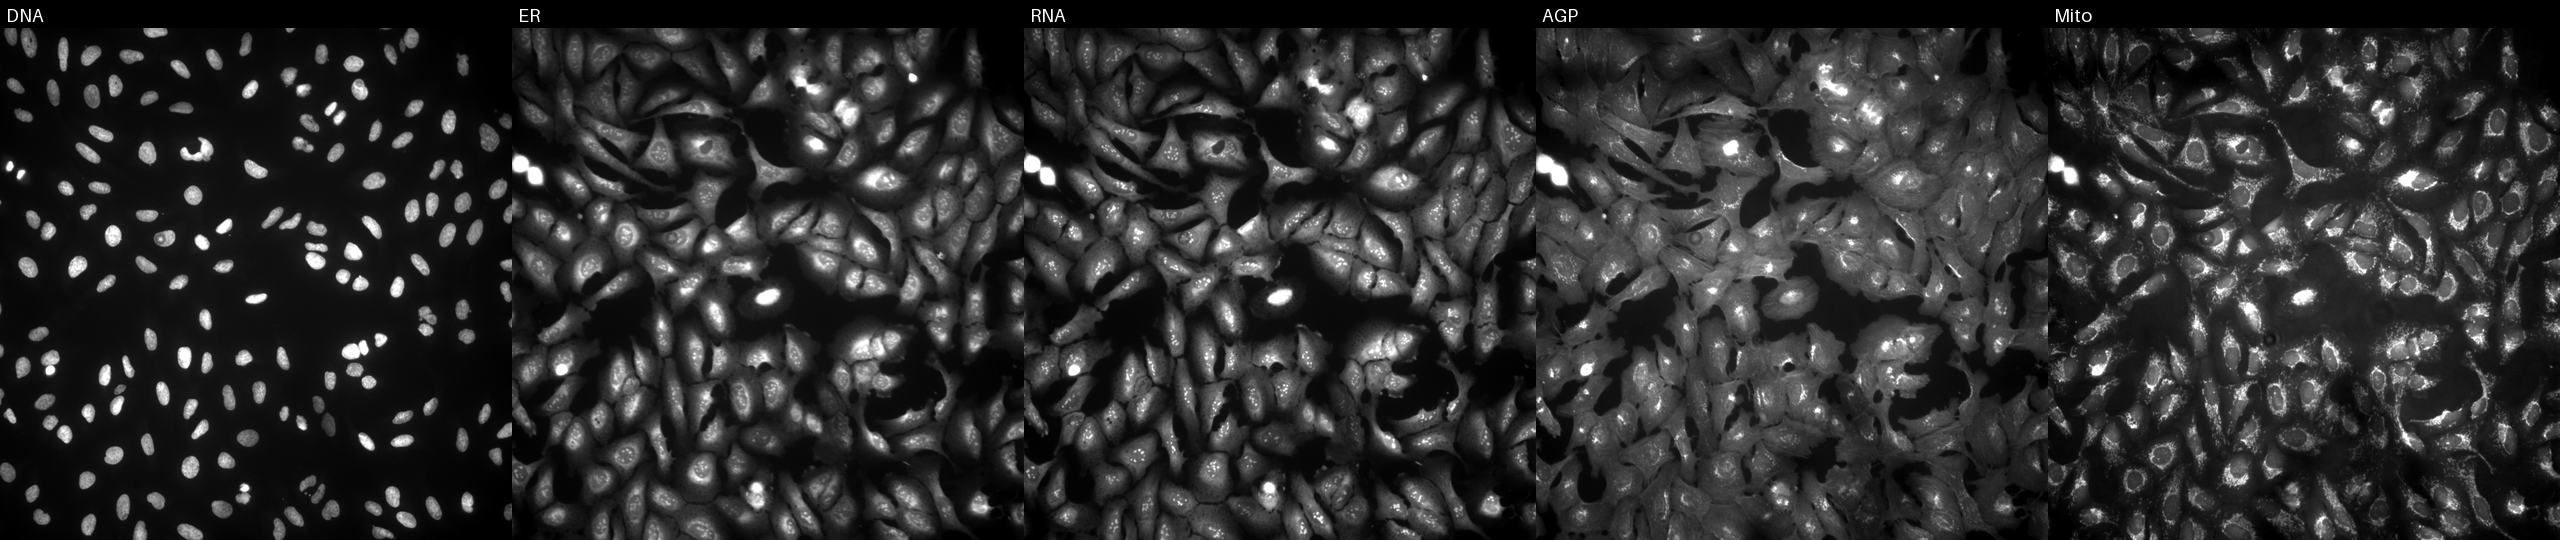
This image strip shows the five Cell Painting channels for a single field of U2OS cells transduced with a failed ORF construct (JUMP BAD CONSTRUCT marker) (JUMP id JCP2022_900001). From left to right: DNA (nuclei); ER (endoplasmic reticulum); RNA (nucleoli and cytoplasmic RNA); AGP (actin cytoskeleton, Golgi, and plasma membrane); Mito (mitochondria).